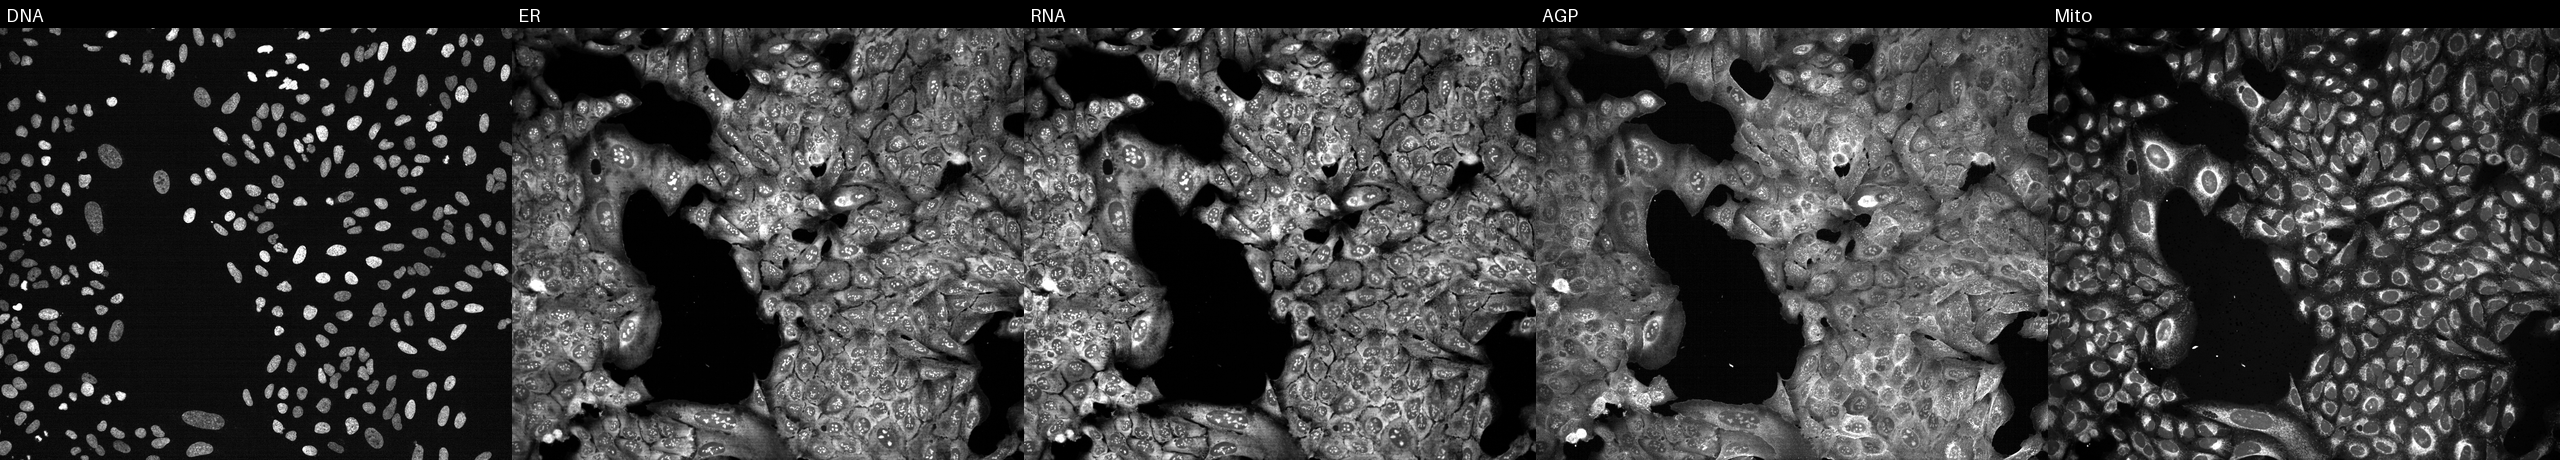
This image strip shows the five Cell Painting channels for a single field of U2OS cells CRISPR-edited to disrupt APOBEC2. Panels show, left to right, DNA, ER, RNA, AGP, and Mito.